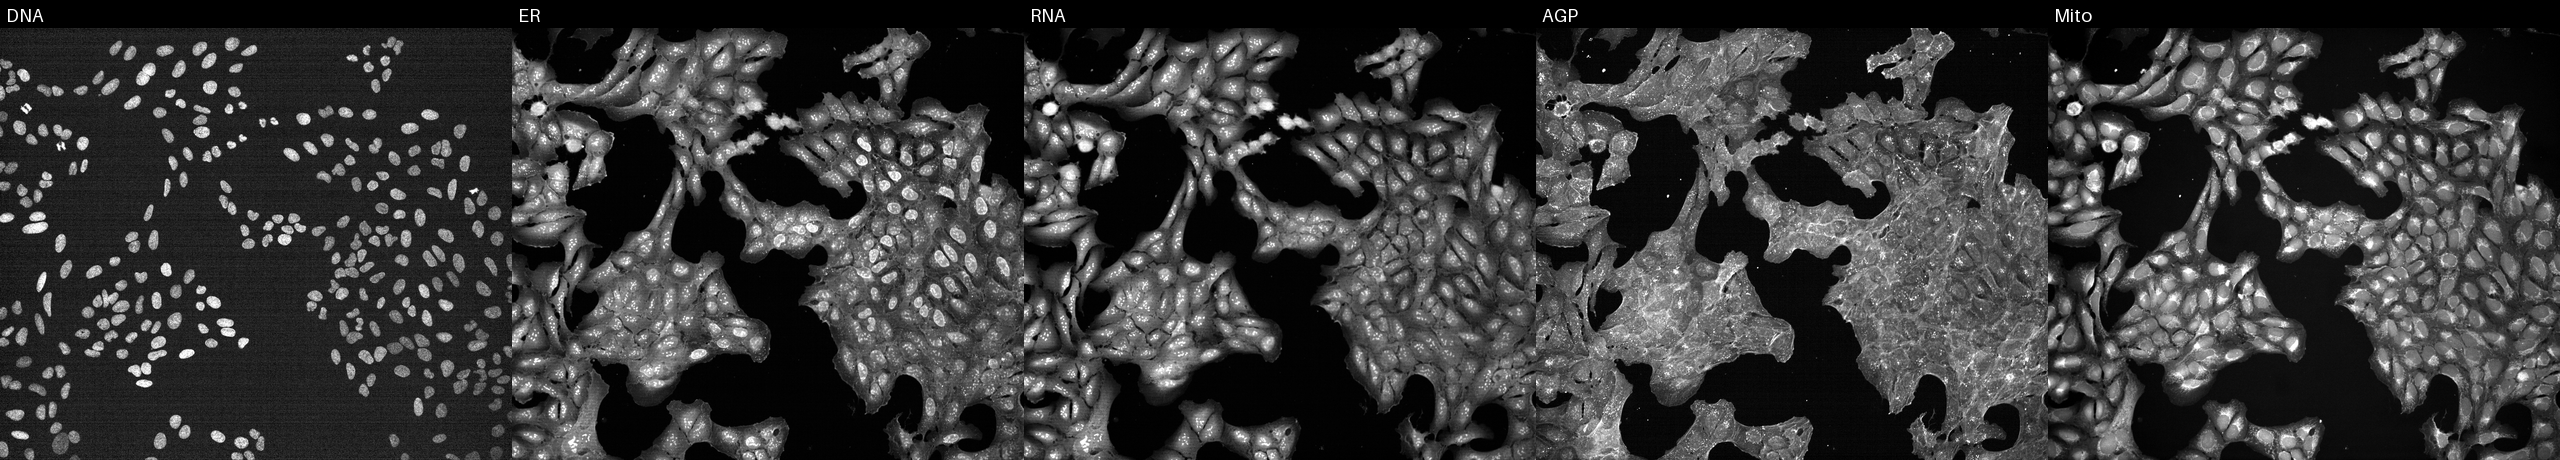
JUMP Cell Painting — TARGET2 plate. U2OS cells treated with a small-molecule compound (InChIKey PIWKPBJCKXDKJR-UHFFFAOYSA-N) [SMILES: FC(F)OC(Cl)C(F)(F)F] (JUMP id JCP2022_068901). Panels show, left to right, DNA (nuclei); ER (endoplasmic reticulum); RNA (nucleoli and cytoplasmic RNA); AGP (actin cytoskeleton, Golgi, and plasma membrane); Mito (mitochondria).